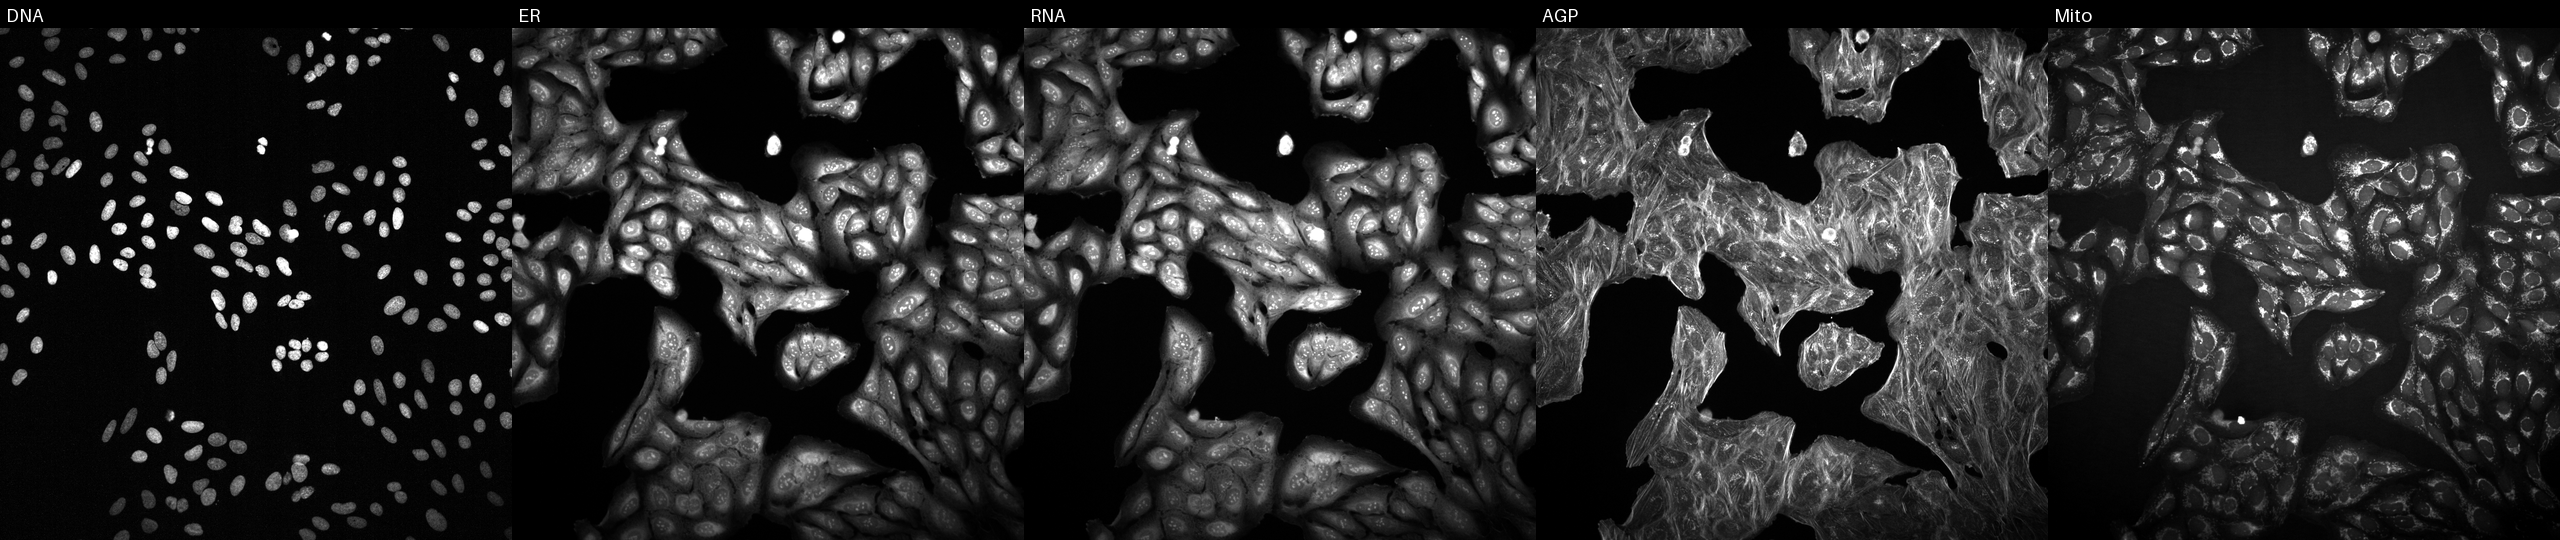
This image strip shows the five Cell Painting channels for a single field of U2OS cells treated with a small-molecule compound (InChIKey UTPWOWSXTPPOFP-UHFFFAOYSA-N). The five panels, left to right, show DNA (nuclei); ER (endoplasmic reticulum); RNA (nucleoli and cytoplasmic RNA); AGP (actin cytoskeleton, Golgi, and plasma membrane); Mito (mitochondria).